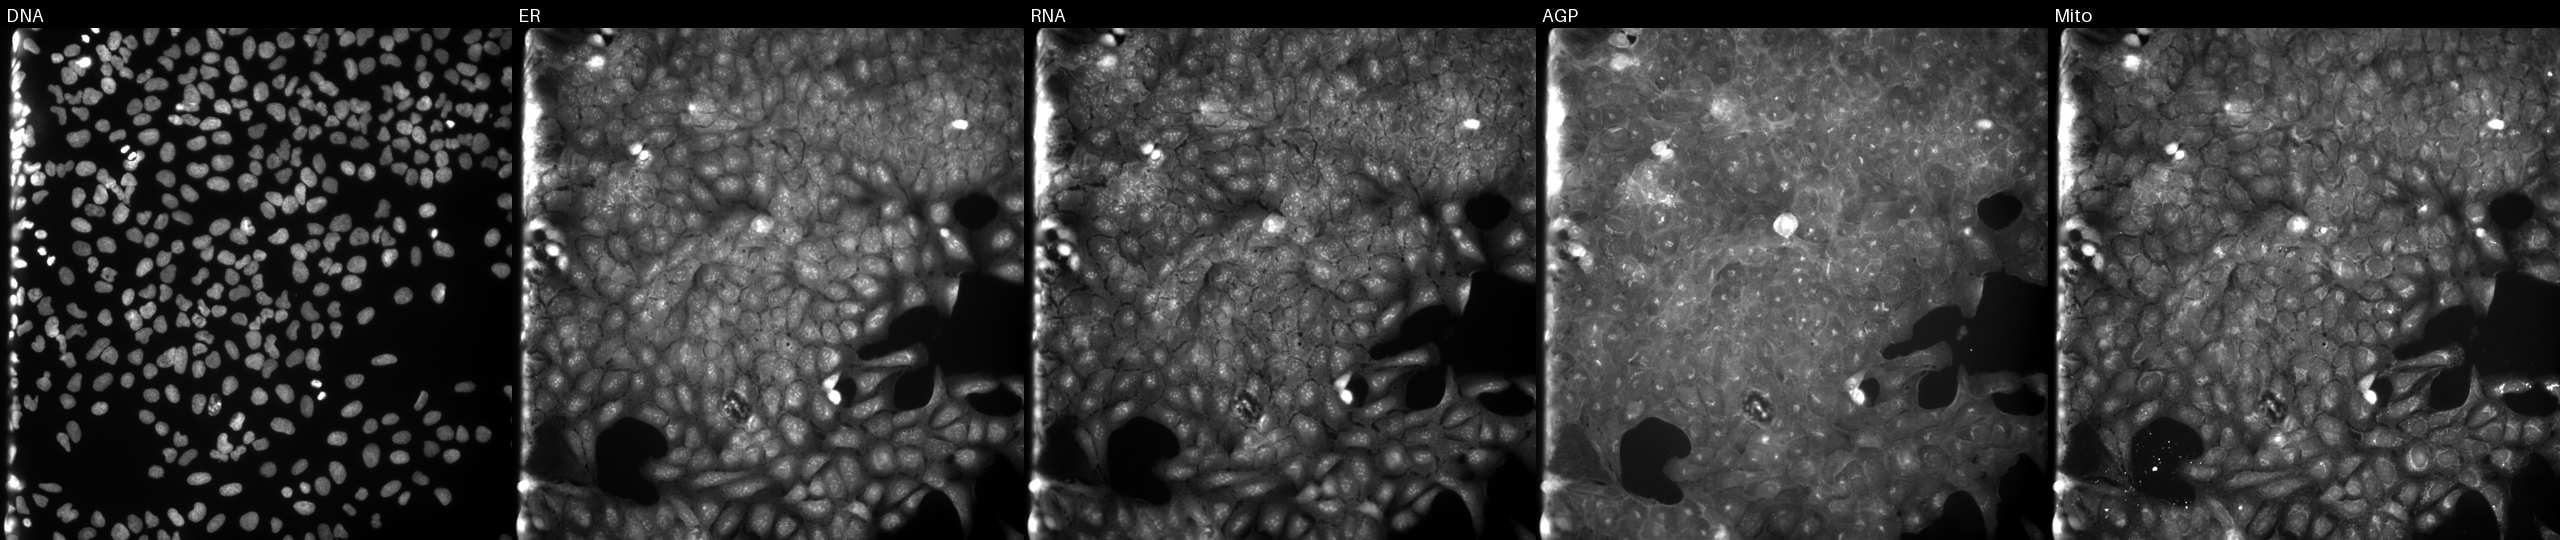
Five-channel Cell Painting image of U2OS cells treated with a small-molecule compound (InChIKey LOERDRAJGKDDBC-UHFFFAOYSA-N) [SMILES: NC(=O)C1(N2CCCCC2)CCN(C(=S)Nc2ccc(F)cc2)CC1] (JUMP id JCP2022_050681). Panels show, left to right, DNA (nuclei); ER (endoplasmic reticulum); RNA (nucleoli and cytoplasmic RNA); AGP (actin cytoskeleton, Golgi, and plasma membrane); Mito (mitochondria). Source 9, plate GR00003382, well O09.